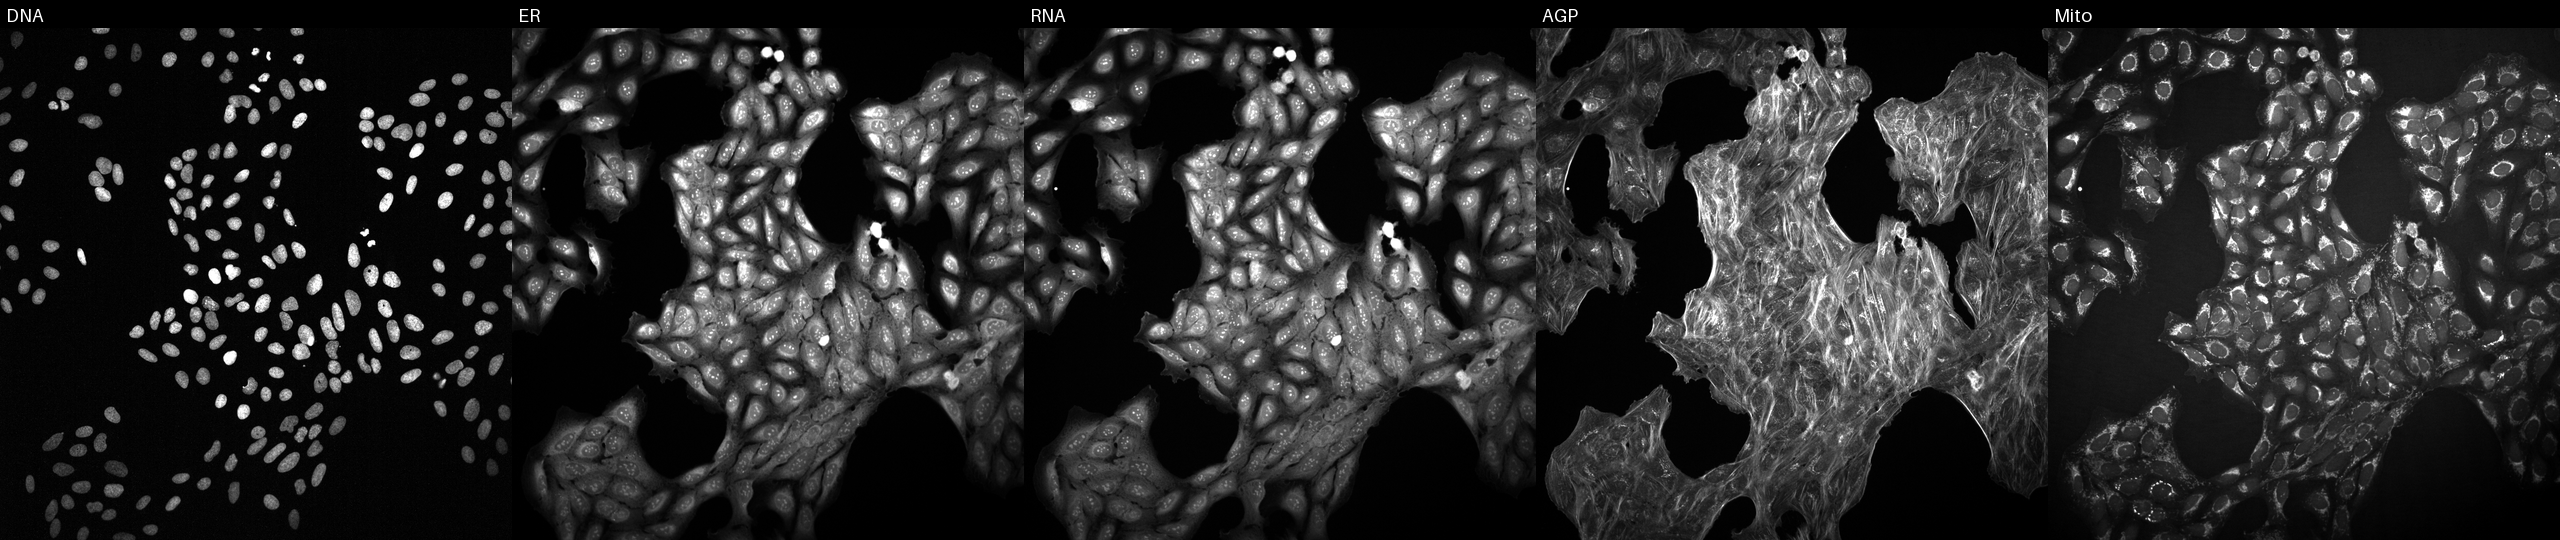
This image strip shows the five Cell Painting channels for a single field of U2OS cells perturbed with a small-molecule compound (InChIKey MWADNKYAZPMKPX-UHFFFAOYSA-N) [SMILES: O=C(COc1ccc(Cl)cc1)NCc1nnc(SCC(=O)Nc2ccc(Br)cc2)o1] (JUMP id JCP2022_056899). Channels (left→right): Hoechst 33342, concanavalin A, SYTO 14, phalloidin and WGA, MitoTracker.